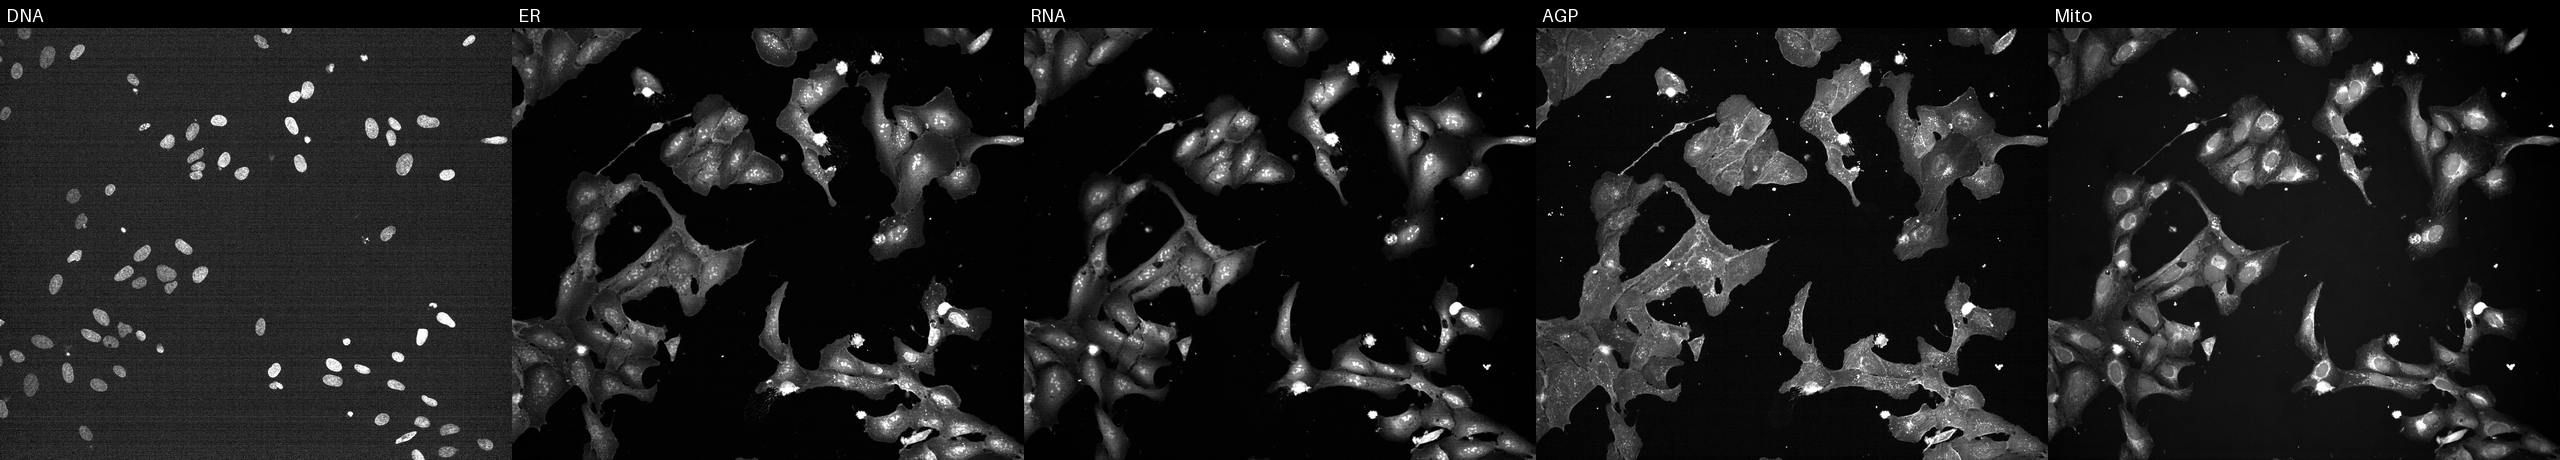
U2OS cells, Cell Painting assay, exposed to a small-molecule compound (InChIKey HUXYBQXJVXOMKX-UHFFFAOYSA-N) (JUMP id JCP2022_032771). Channels (left→right): Hoechst 33342, concanavalin A, SYTO 14, phalloidin and WGA, MitoTracker. Each panel is percentile-stretched 16-bit fluorescence.